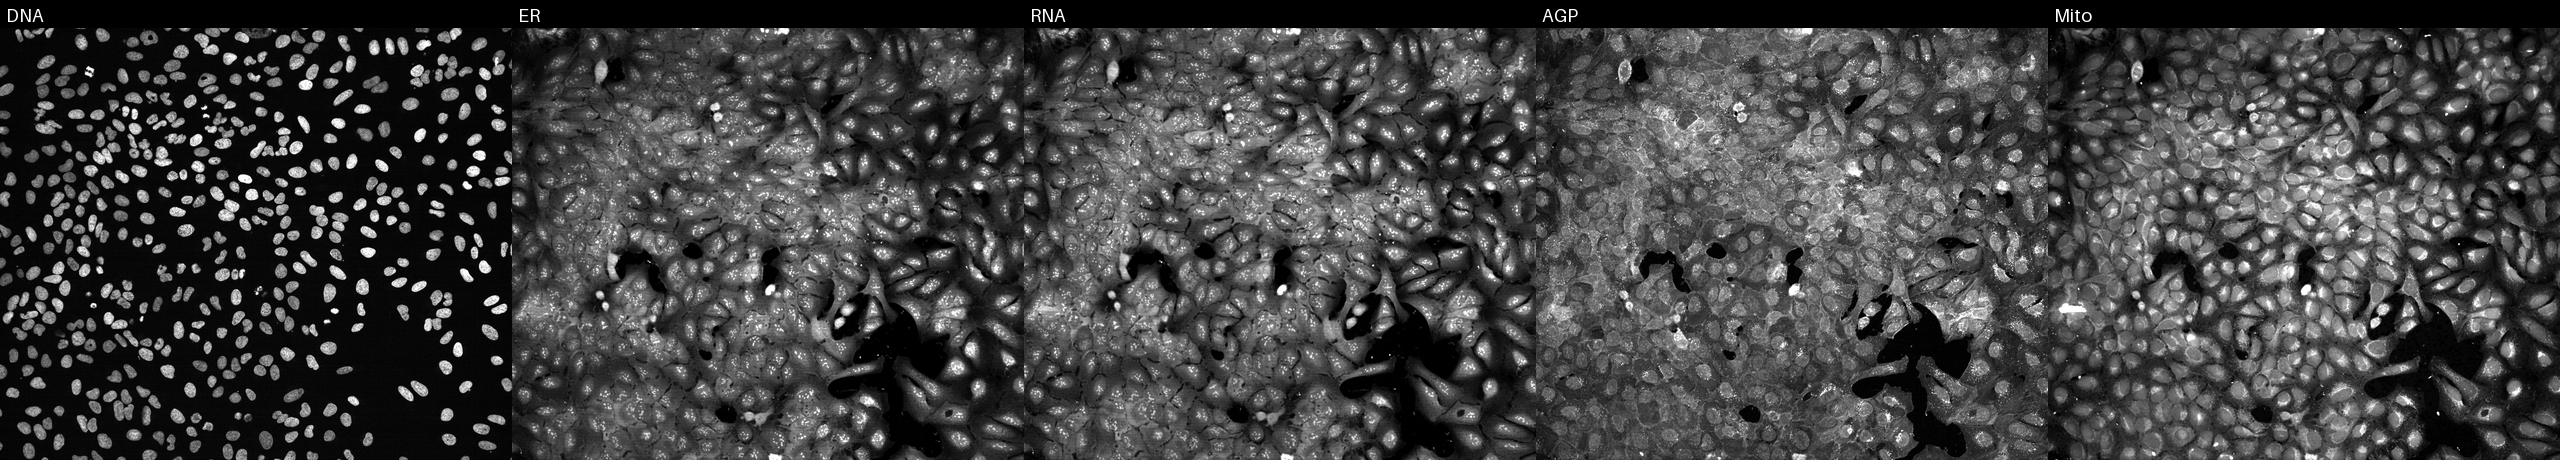
This image strip shows the five Cell Painting channels for a single field of U2OS cells following CRISPR knockout of AGBL2 (JUMP id JCP2022_800301). Channels (left→right): DNA, ER, RNA, AGP, and Mito.